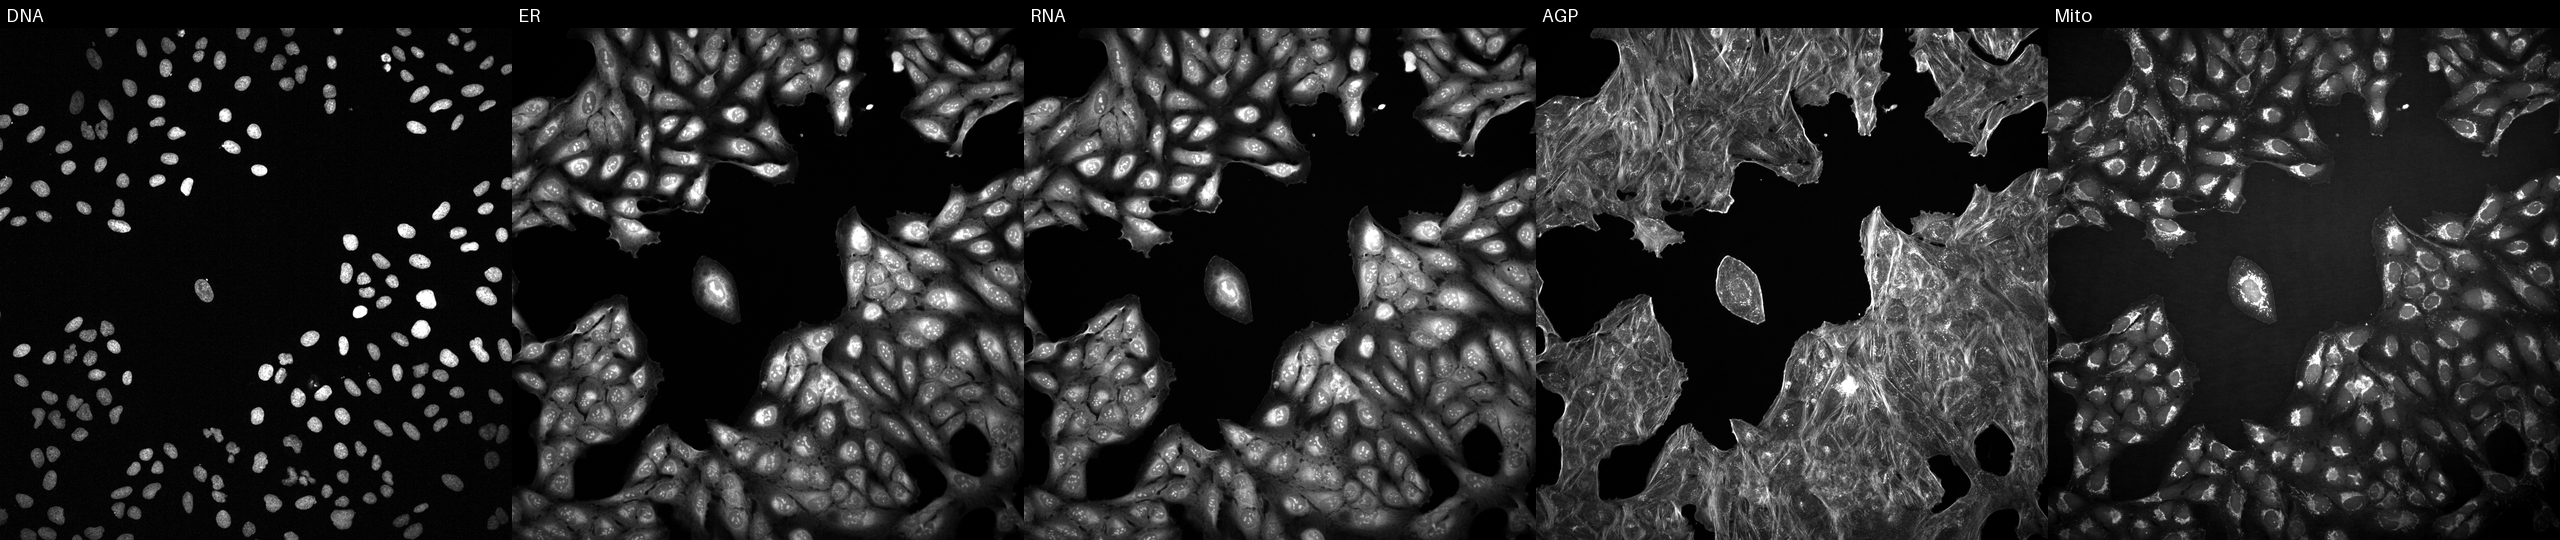
This image strip shows the five Cell Painting channels for a single field of U2OS cells perturbed with a small-molecule compound (InChIKey LCLVVYDZVZJPII-UHFFFAOYSA-N) [SMILES: N=c1c(-c2ccc(Cl)cc2)c[nH]c2cc(-c3ccccc3)nn12]. Channels (left→right): DNA, ER, RNA, AGP, and Mito. Source 2, plate 1053601756, well K18.